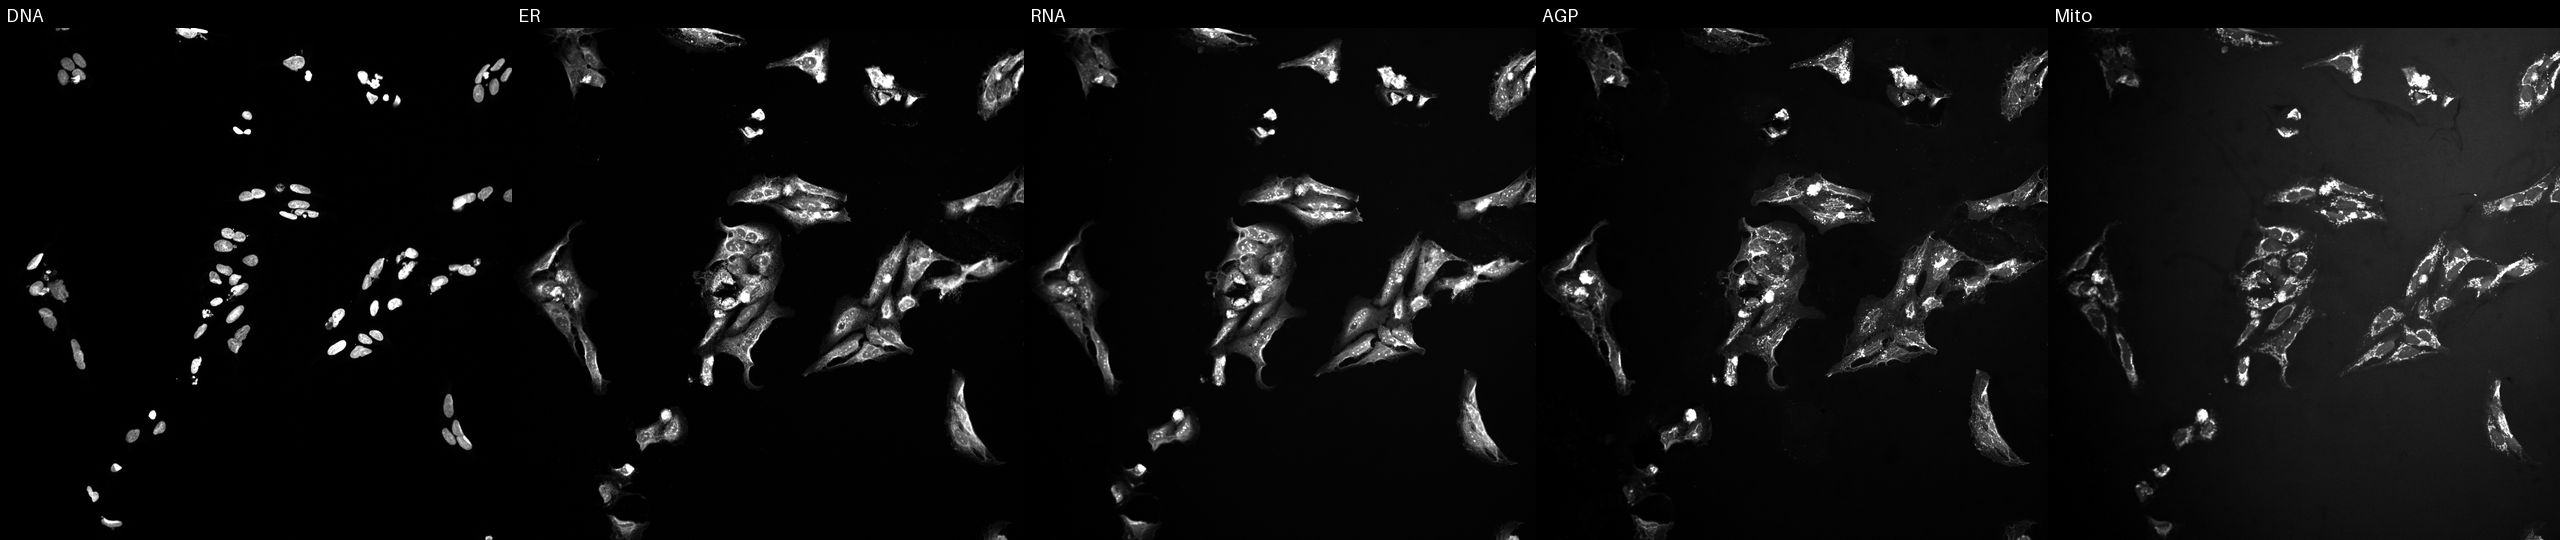
U2OS cells, Cell Painting assay, exposed to a small-molecule compound (InChIKey JOOXLOJCABQBSG-UHFFFAOYSA-N) [SMILES: Cc1c[nH]c(=Nc2ccc(OCCN3CCCC3)cc2)[nH]c1=Nc1cccc(S(=O)(=O)NC(C)(C)C)c1]. Channels (left→right): DNA, ER, RNA, AGP, and Mito. Each panel is percentile-stretched 16-bit fluorescence.